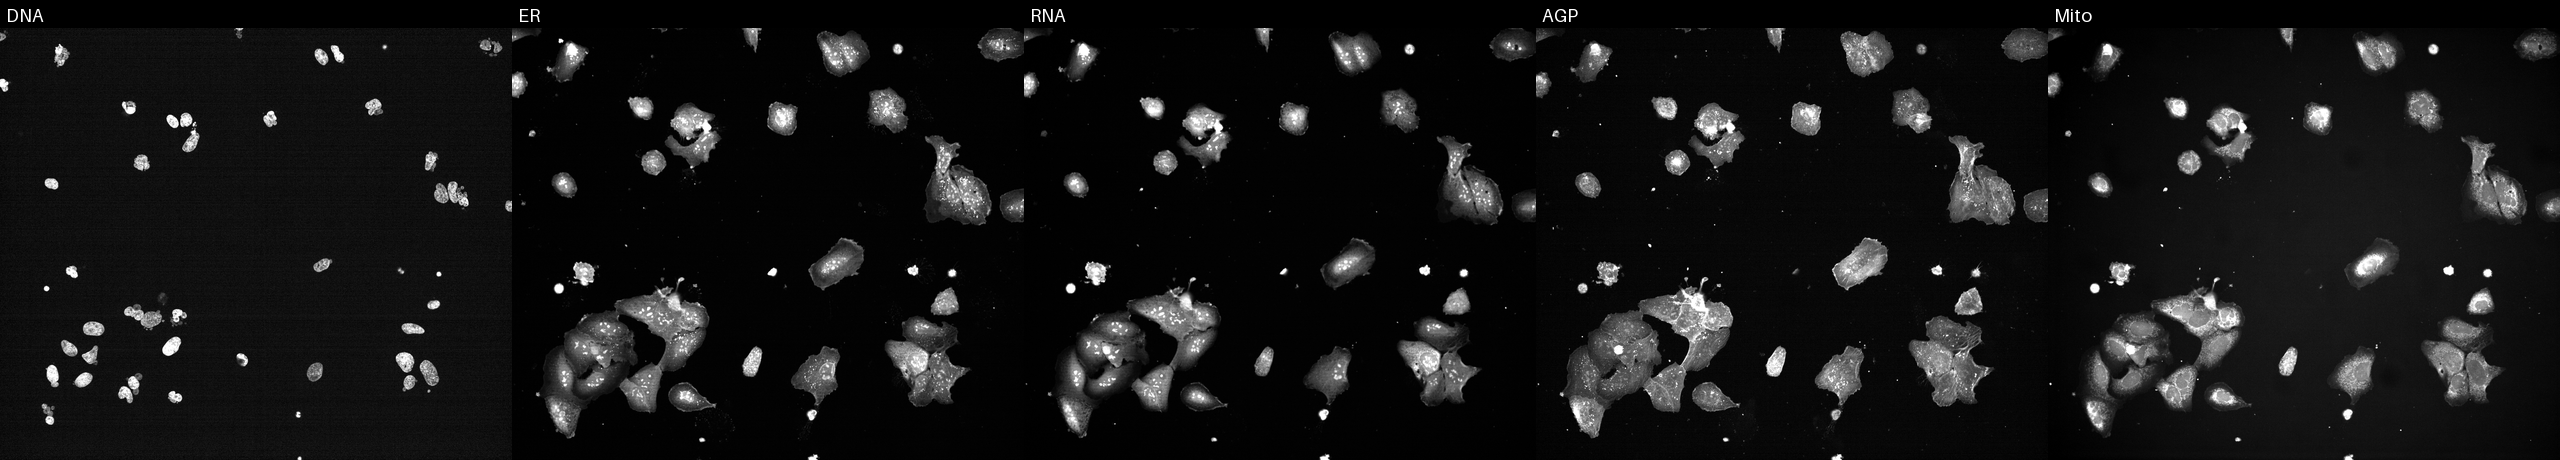
JUMP Cell Painting — TARGET2 plate. U2OS cells perturbed with a small-molecule compound (InChIKey CMYHZFCJPORPHY-UHFFFAOYSA-N) [SMILES: CSc1nc(=N)cc(Oc2ccc(-c3nc(=Nc4cccc(C(F)(F)F)c4)[nH][nH]3)cc2)[nH]1]. Channels (left→right): Hoechst 33342, concanavalin A, SYTO 14, phalloidin and WGA, MitoTracker. Source 7, plate CP2-SC1-25, well I16.